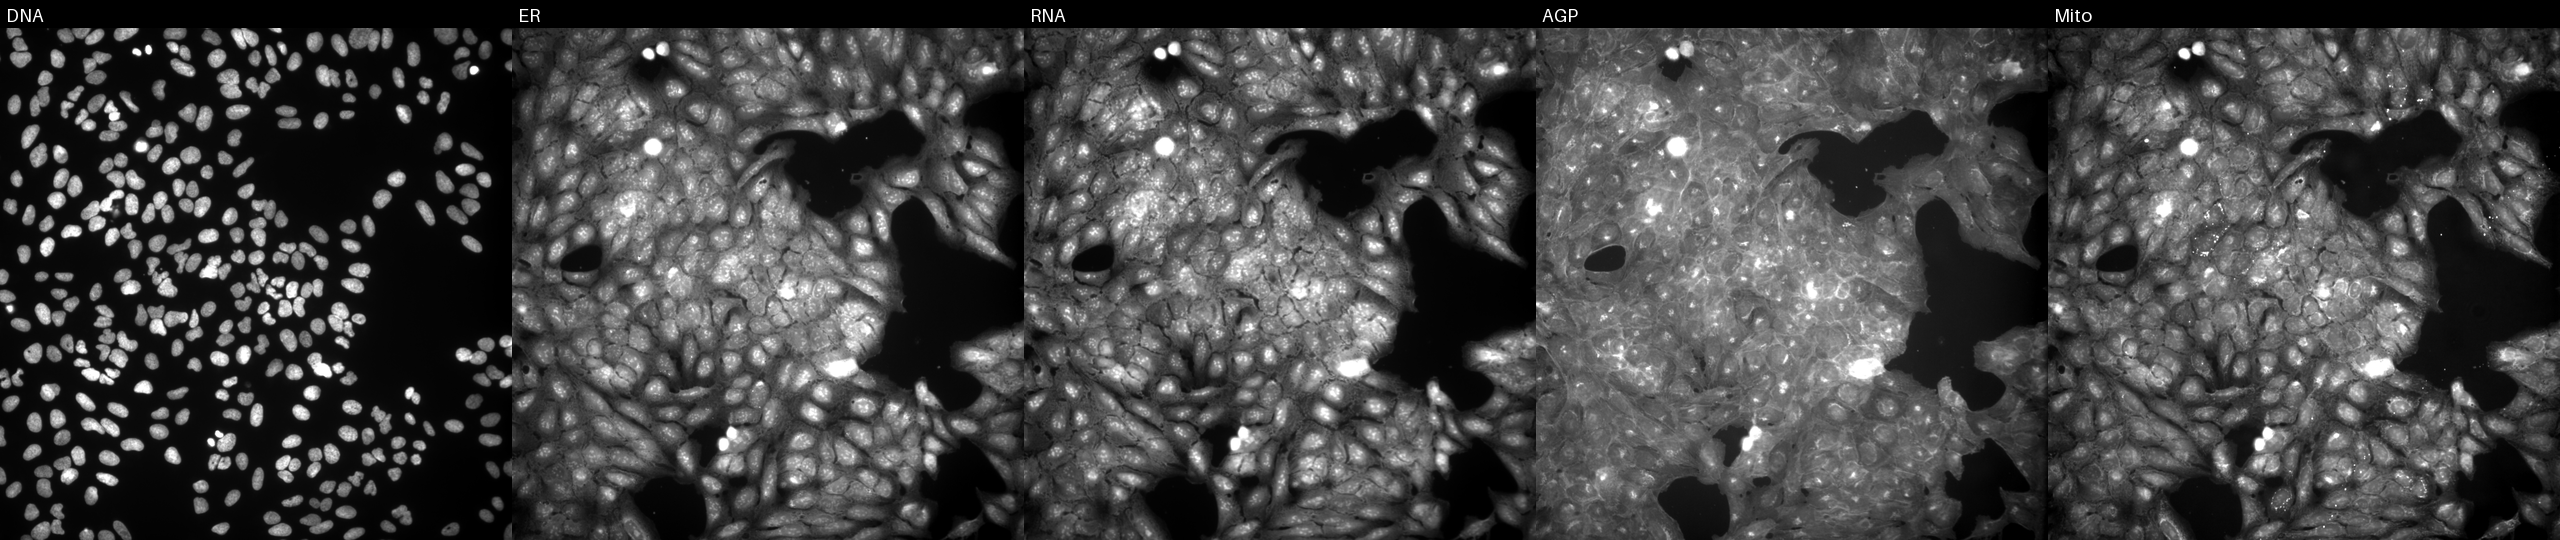
From left to right: DNA (nuclei); ER (endoplasmic reticulum); RNA (nucleoli and cytoplasmic RNA); AGP (actin cytoskeleton, Golgi, and plasma membrane); Mito (mitochondria). U2OS osteosarcoma cells perturbed with a small-molecule compound (InChIKey VAUWYBKCJGMCHA-UHFFFAOYSA-N). Cell Painting assay, JUMP-CP dataset.